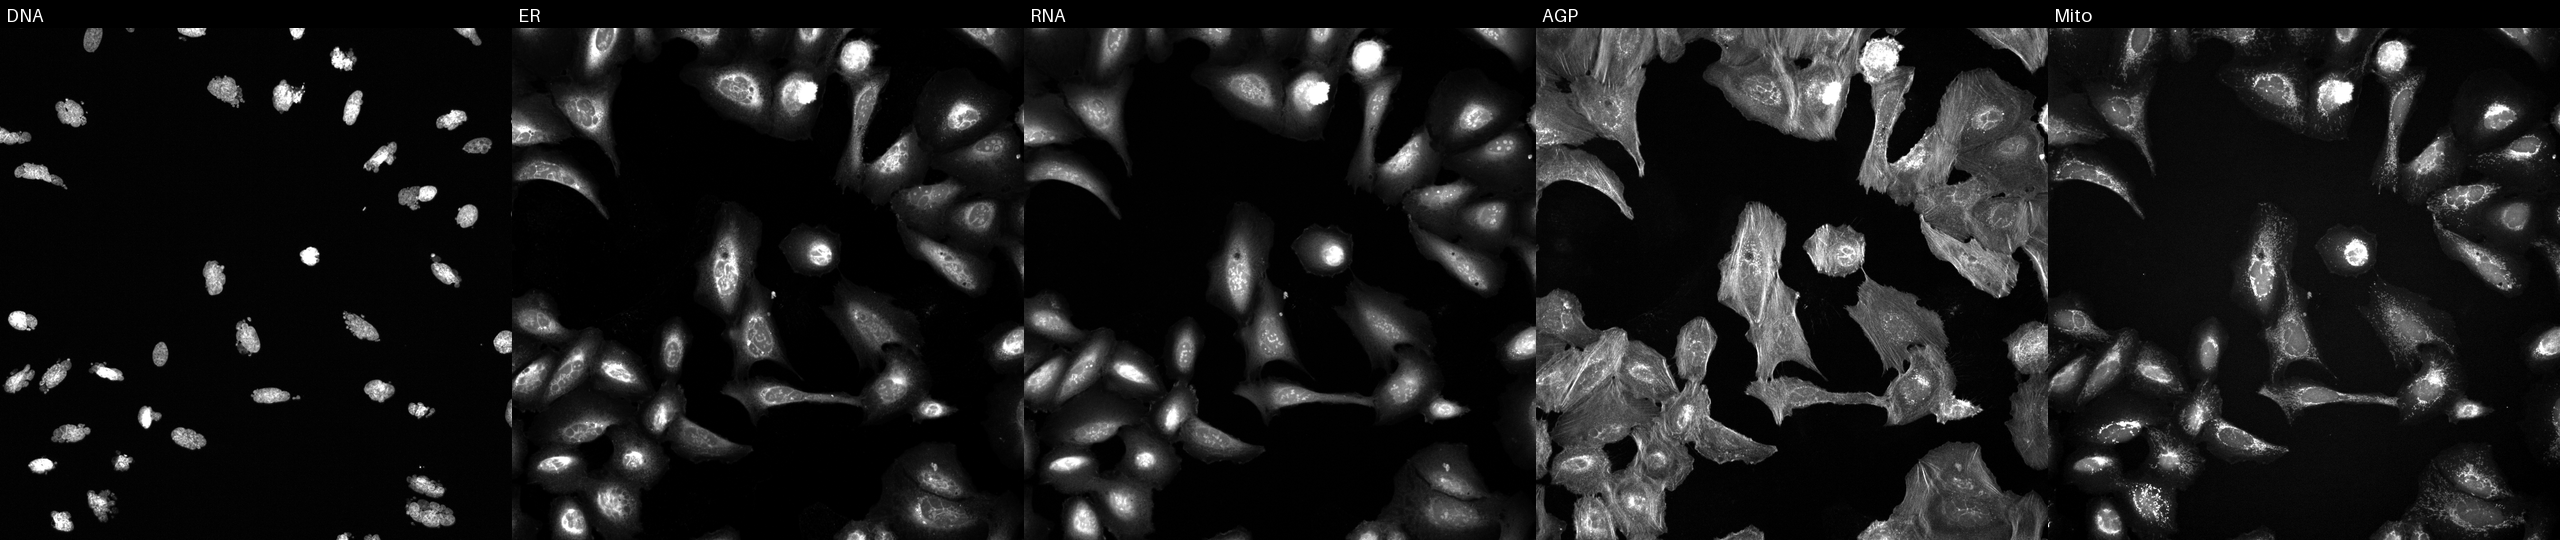
U2OS cells, Cell Painting assay, treated with AMG900 (positive-control compound) (JUMP id JCP2022_037716). From left to right: DNA (nuclei); ER (endoplasmic reticulum); RNA (nucleoli and cytoplasmic RNA); AGP (actin cytoskeleton, Golgi, and plasma membrane); Mito (mitochondria). Each panel is percentile-stretched 16-bit fluorescence. Source 6, plate 110000293082, well N24.